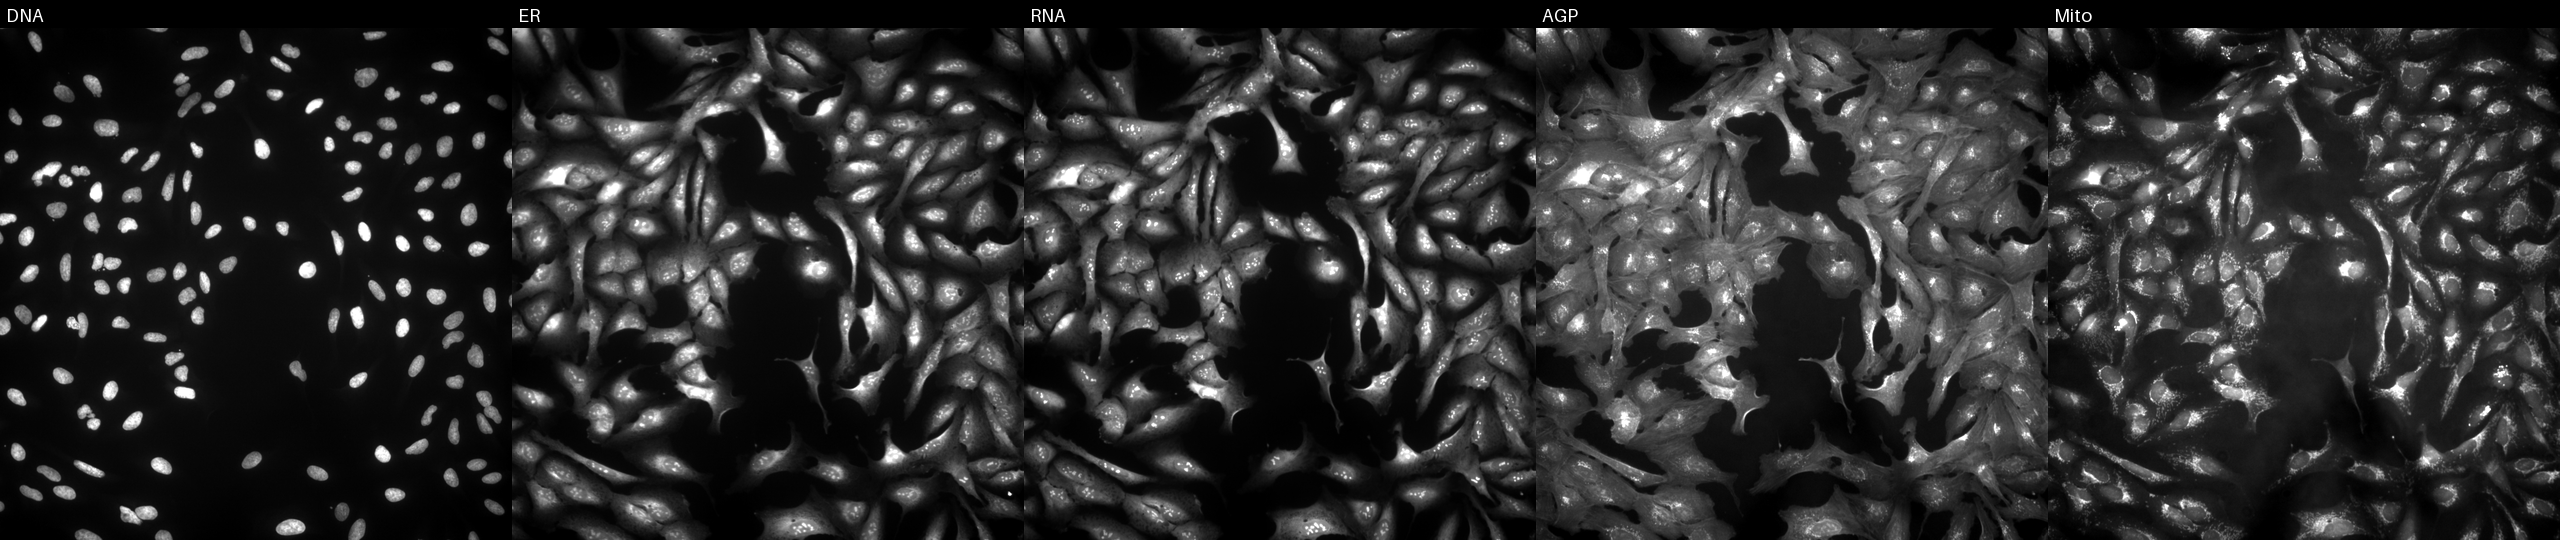
This image strip shows the five Cell Painting channels for a single field of U2OS cells overexpressing RNF25 via ORF transduction (JUMP id JCP2022_903697). The five panels, left to right, show Hoechst 33342, concanavalin A, SYTO 14, phalloidin and WGA, MitoTracker.